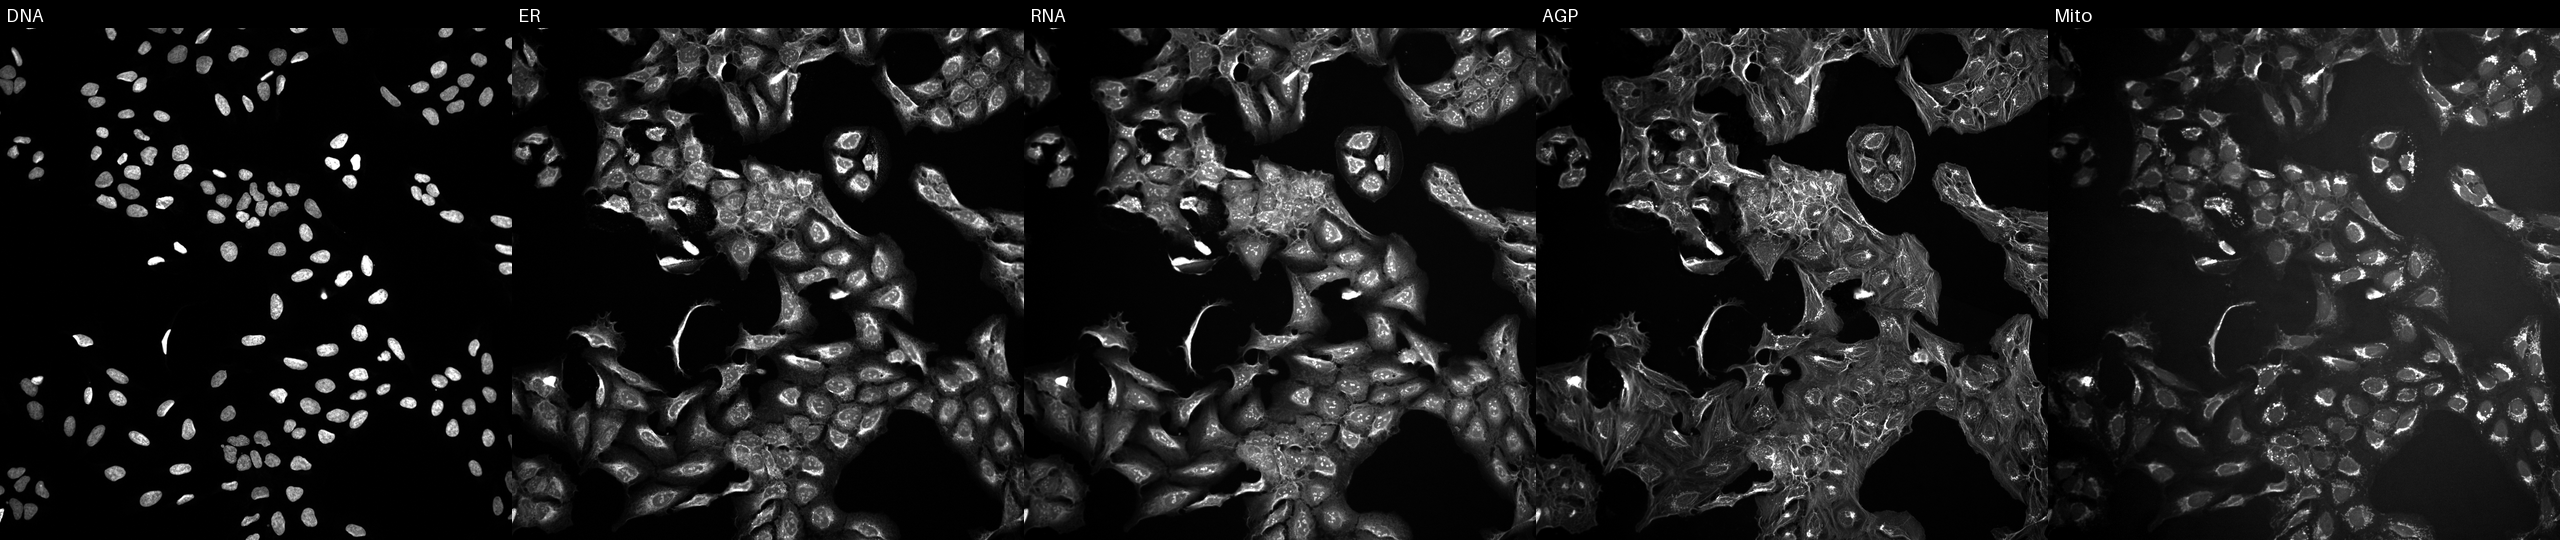
Five-channel Cell Painting image of U2OS cells untreated (empty-well control) (JUMP id JCP2022_999999). The five panels, left to right, show DNA (nuclei); ER (endoplasmic reticulum); RNA (nucleoli and cytoplasmic RNA); AGP (actin cytoskeleton, Golgi, and plasma membrane); Mito (mitochondria). Source 10, plate Dest210531-152324, well N20.